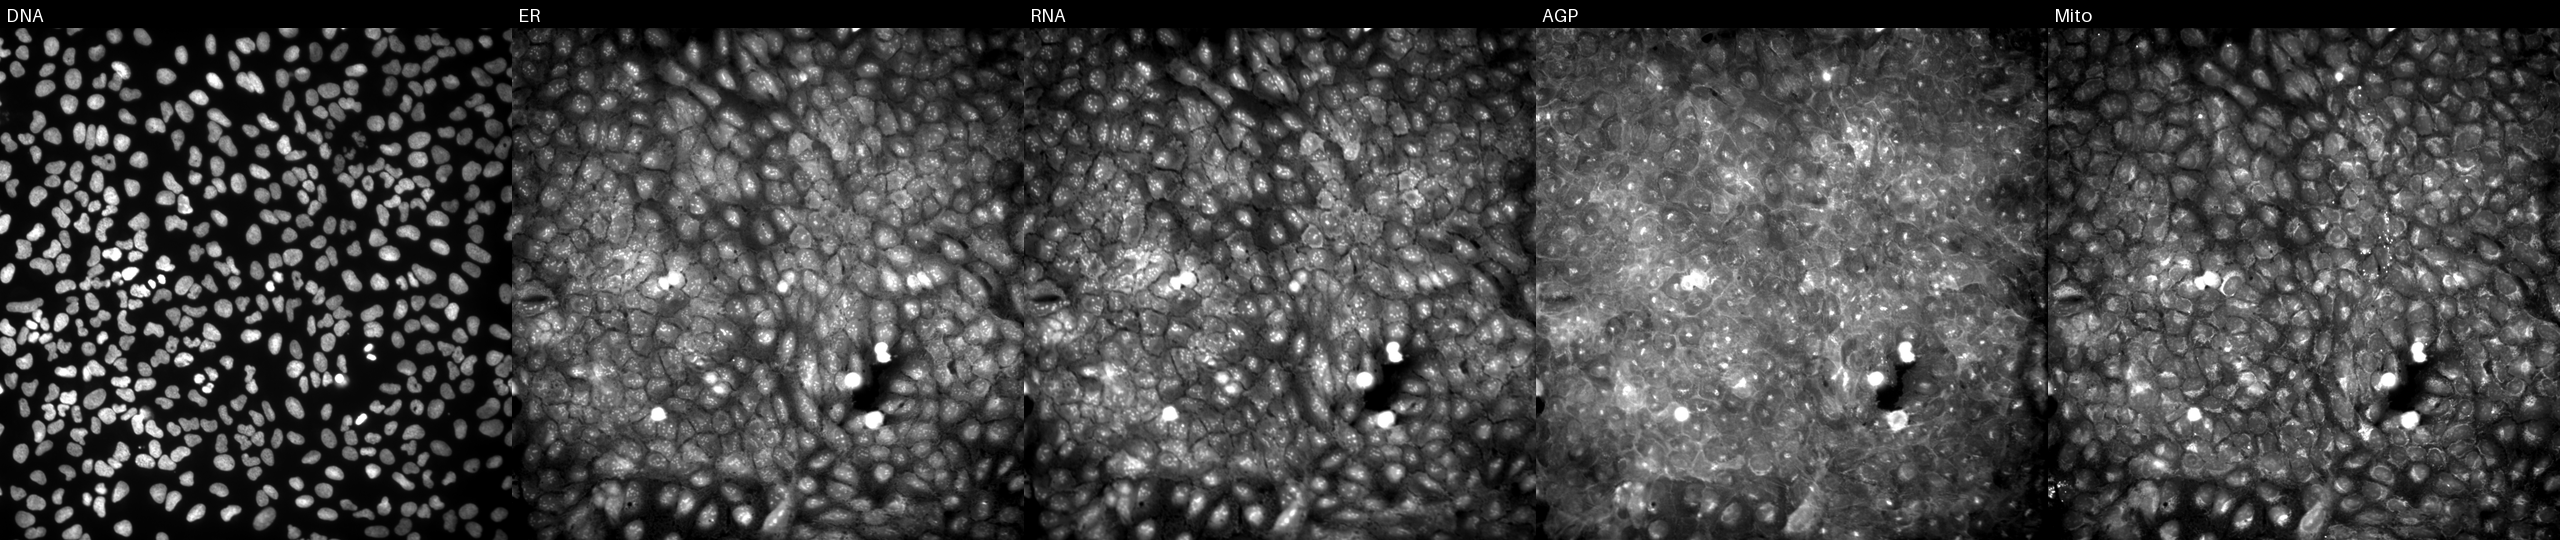
JUMP Cell Painting — COMPOUND plate. U2OS cells treated with a small-molecule compound (InChIKey SXQYYQFUIJJVEI-UHFFFAOYSA-N). Panels show, left to right, DNA, ER, RNA, AGP, and Mito.